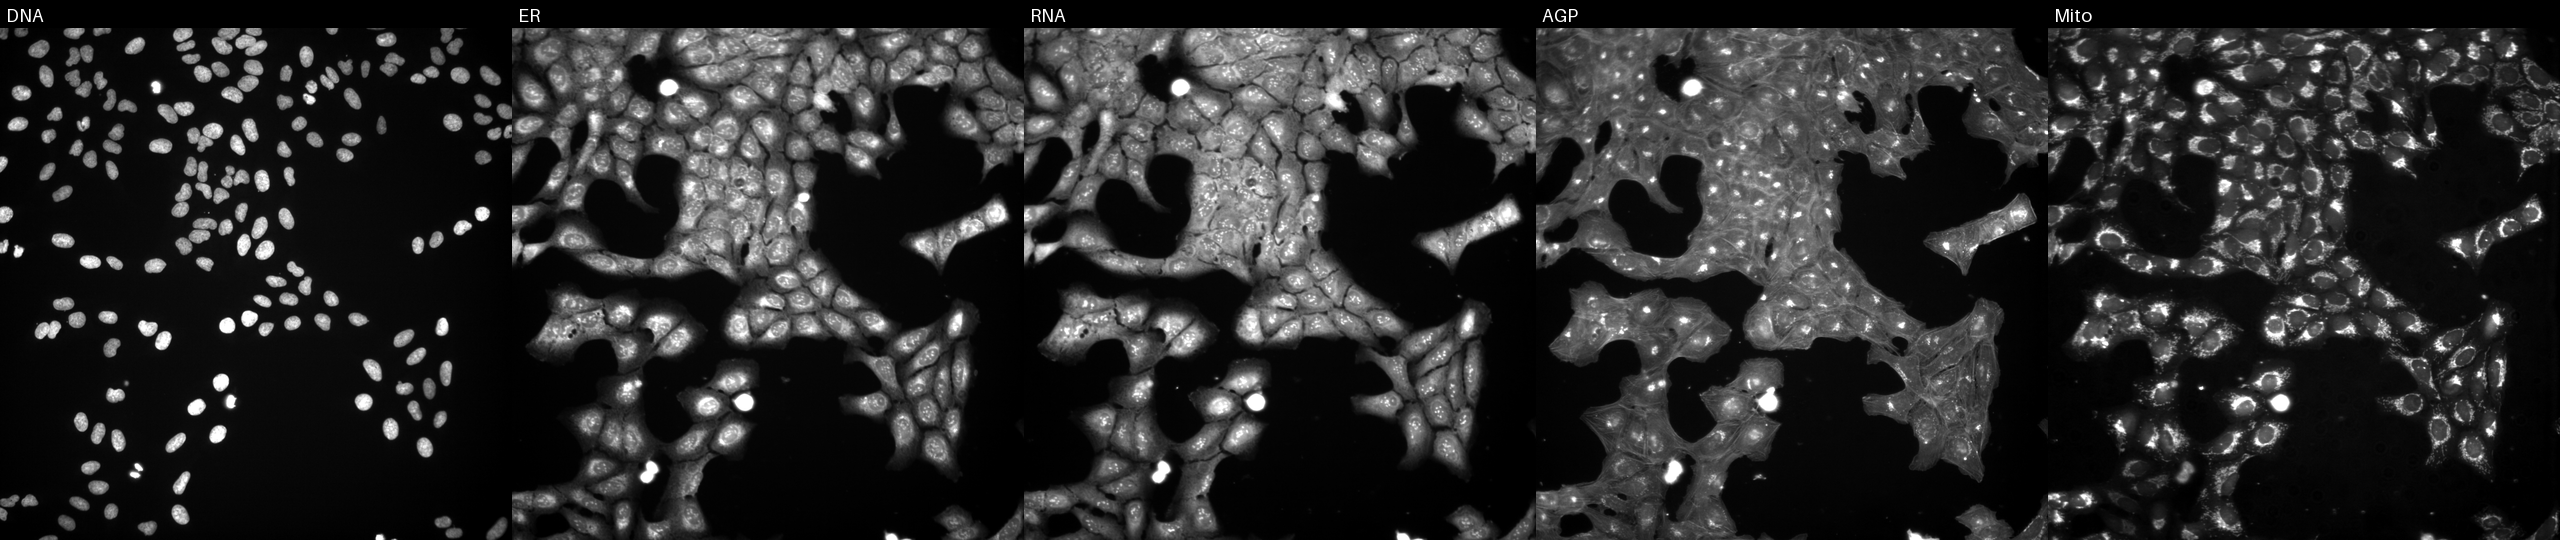
JUMP Cell Painting — TARGET2 plate. U2OS cells treated with DMSO vehicle only (negative control) (JUMP id JCP2022_033924). Panels show, left to right, DNA, ER, RNA, AGP, and Mito.